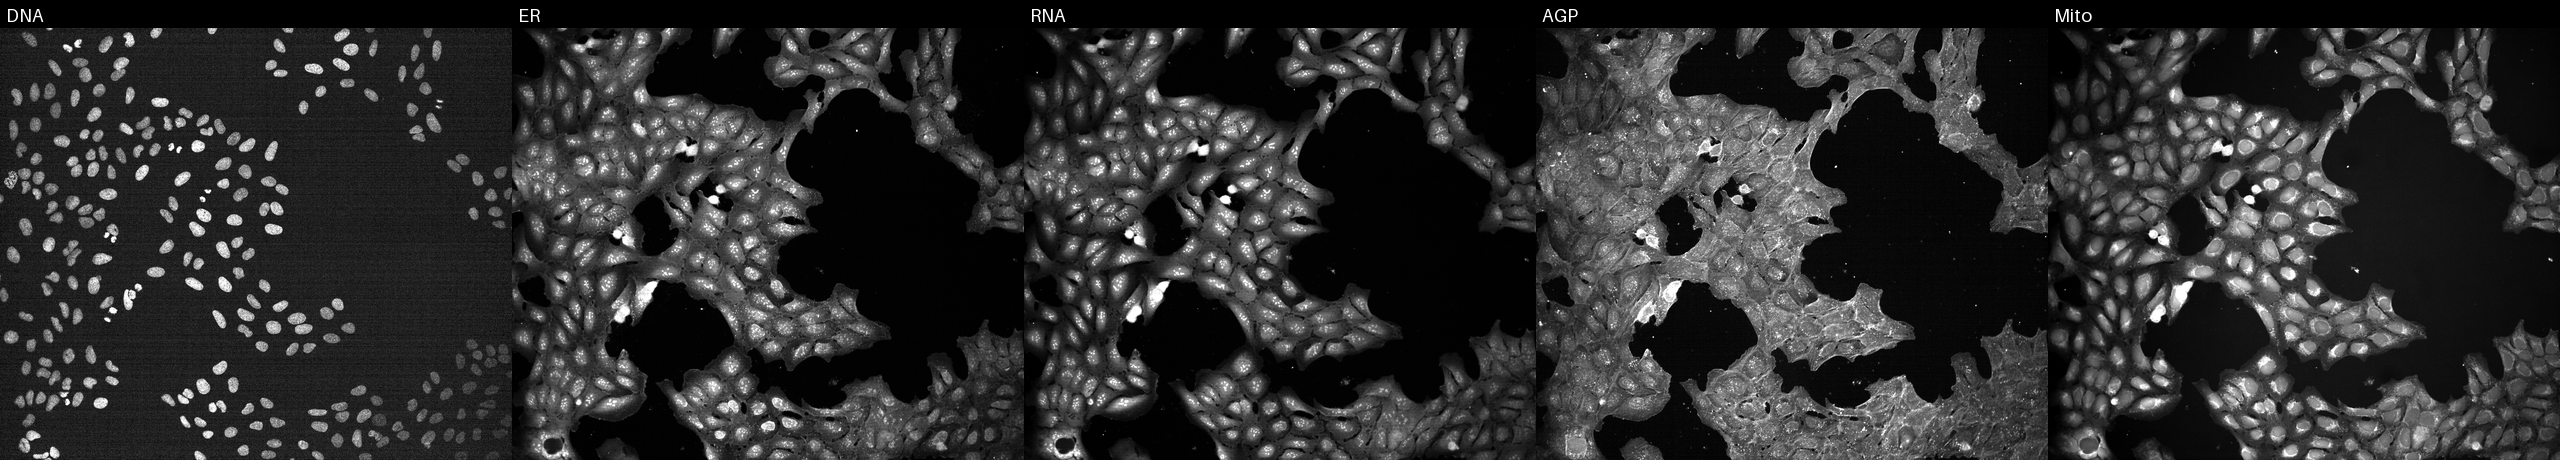
U2OS cells, Cell Painting assay, exposed to a small-molecule compound (InChIKey ULYONBAOIMCNEH-UHFFFAOYSA-N) (JUMP id JCP2022_090051). Panels show, left to right, Hoechst 33342, concanavalin A, SYTO 14, phalloidin and WGA, MitoTracker. Each panel is percentile-stretched 16-bit fluorescence.